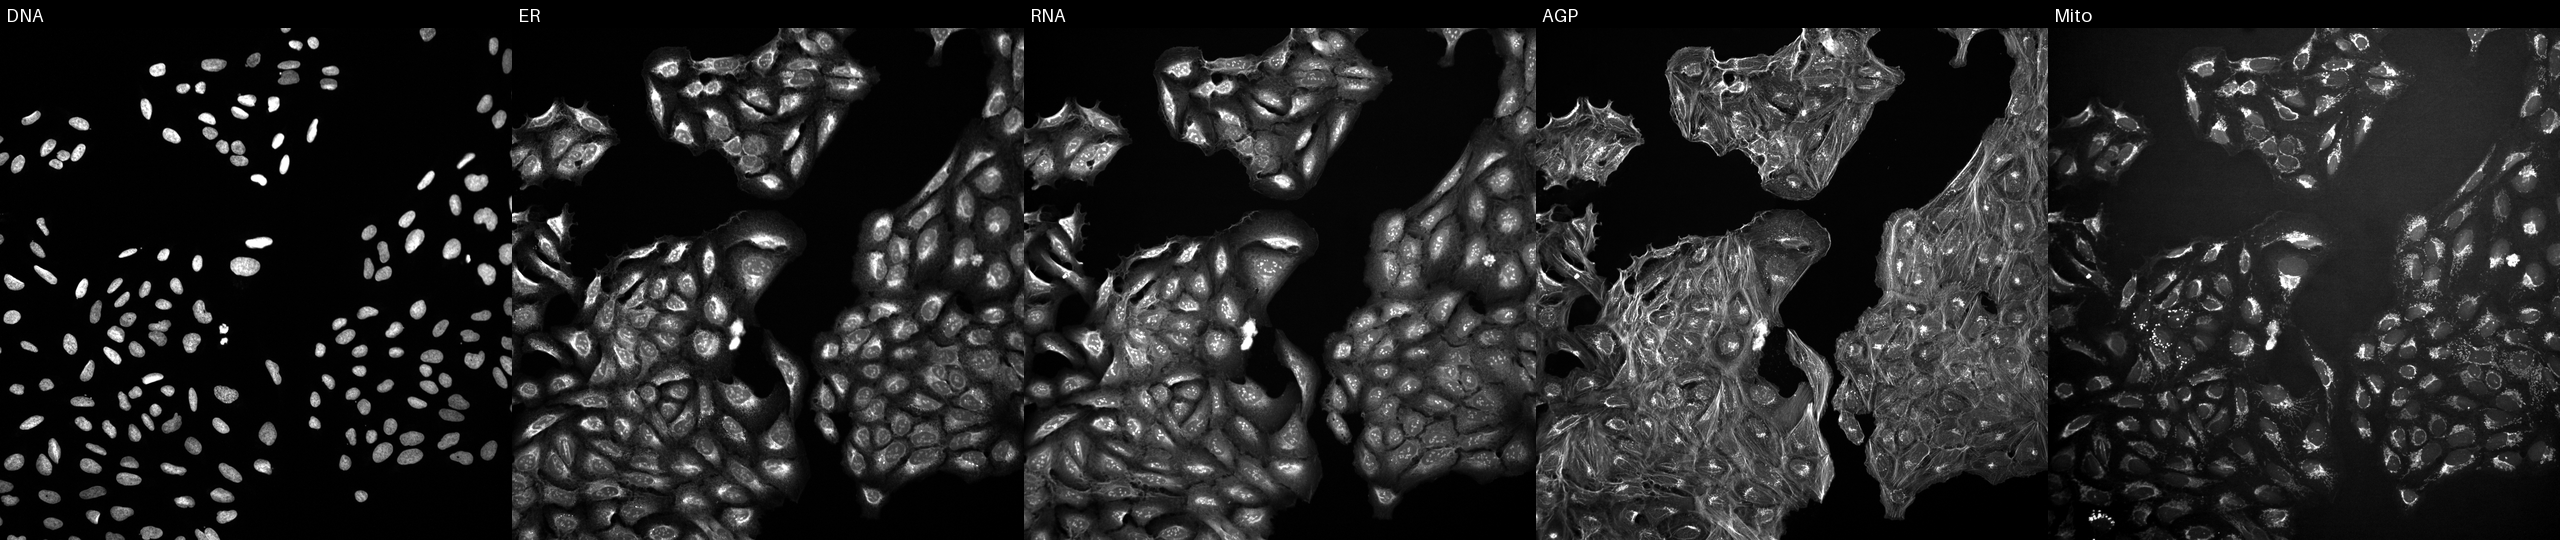
High-content fluorescence microscopy (Cell Painting). Cell line: U2OS. Perturbation: in an empty control well (no perturbation) (JUMP id JCP2022_999999). Channels (left→right): DNA (nuclei); ER (endoplasmic reticulum); RNA (nucleoli and cytoplasmic RNA); AGP (actin cytoskeleton, Golgi, and plasma membrane); Mito (mitochondria).